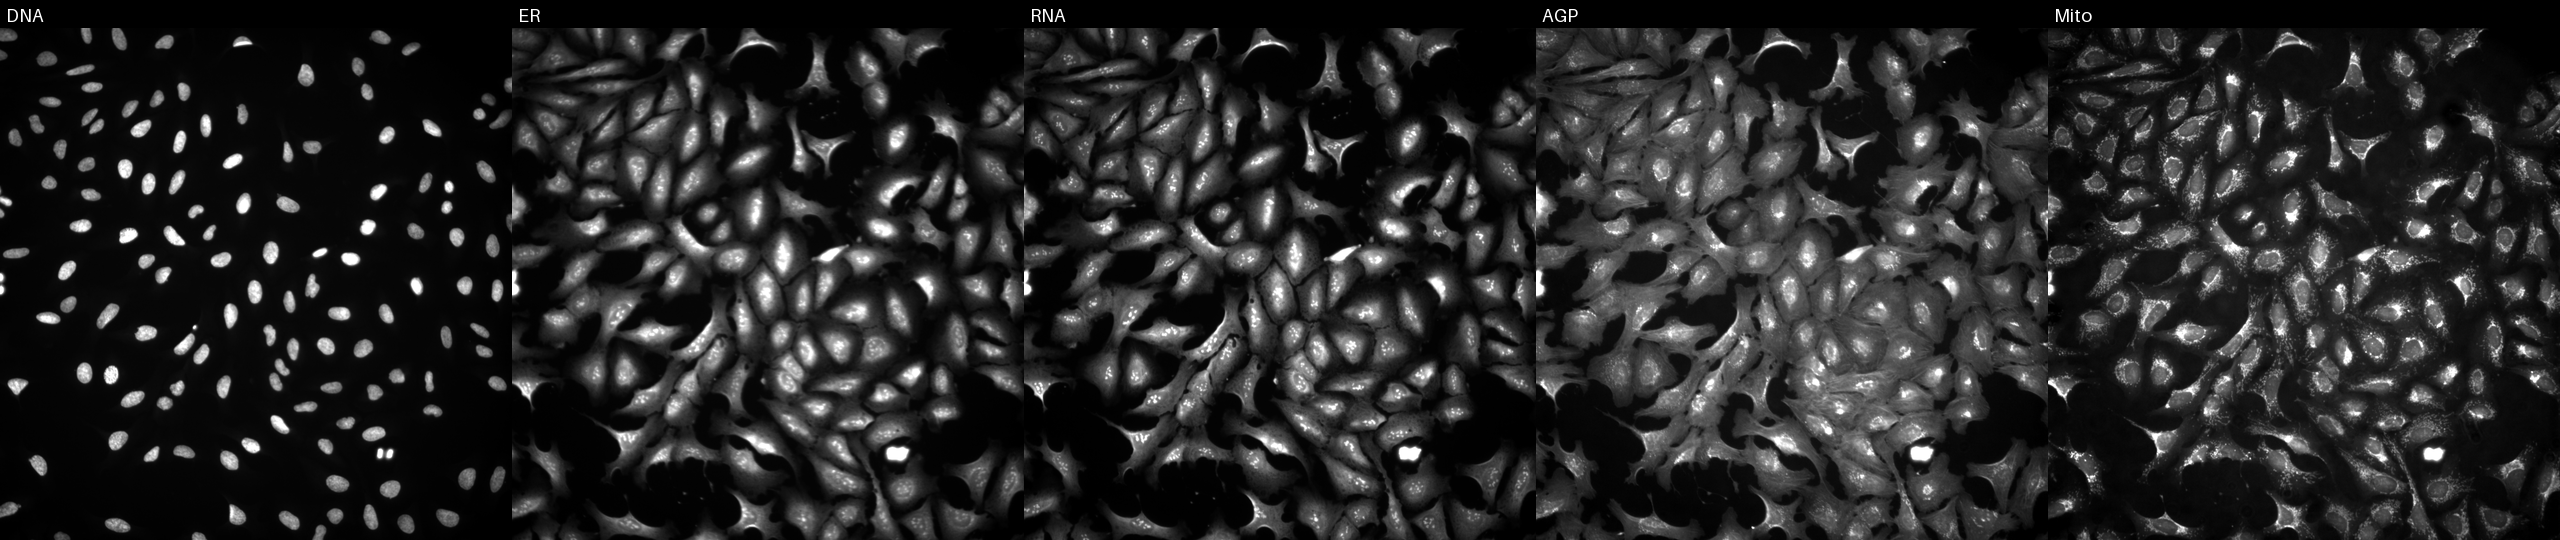
U2OS cells, Cell Painting assay, transduced with an ORF construct for LLCFC1. The five panels, left to right, show DNA, ER, RNA, AGP, and Mito. Each panel is percentile-stretched 16-bit fluorescence. Source 4, plate BR00124787, well K08.